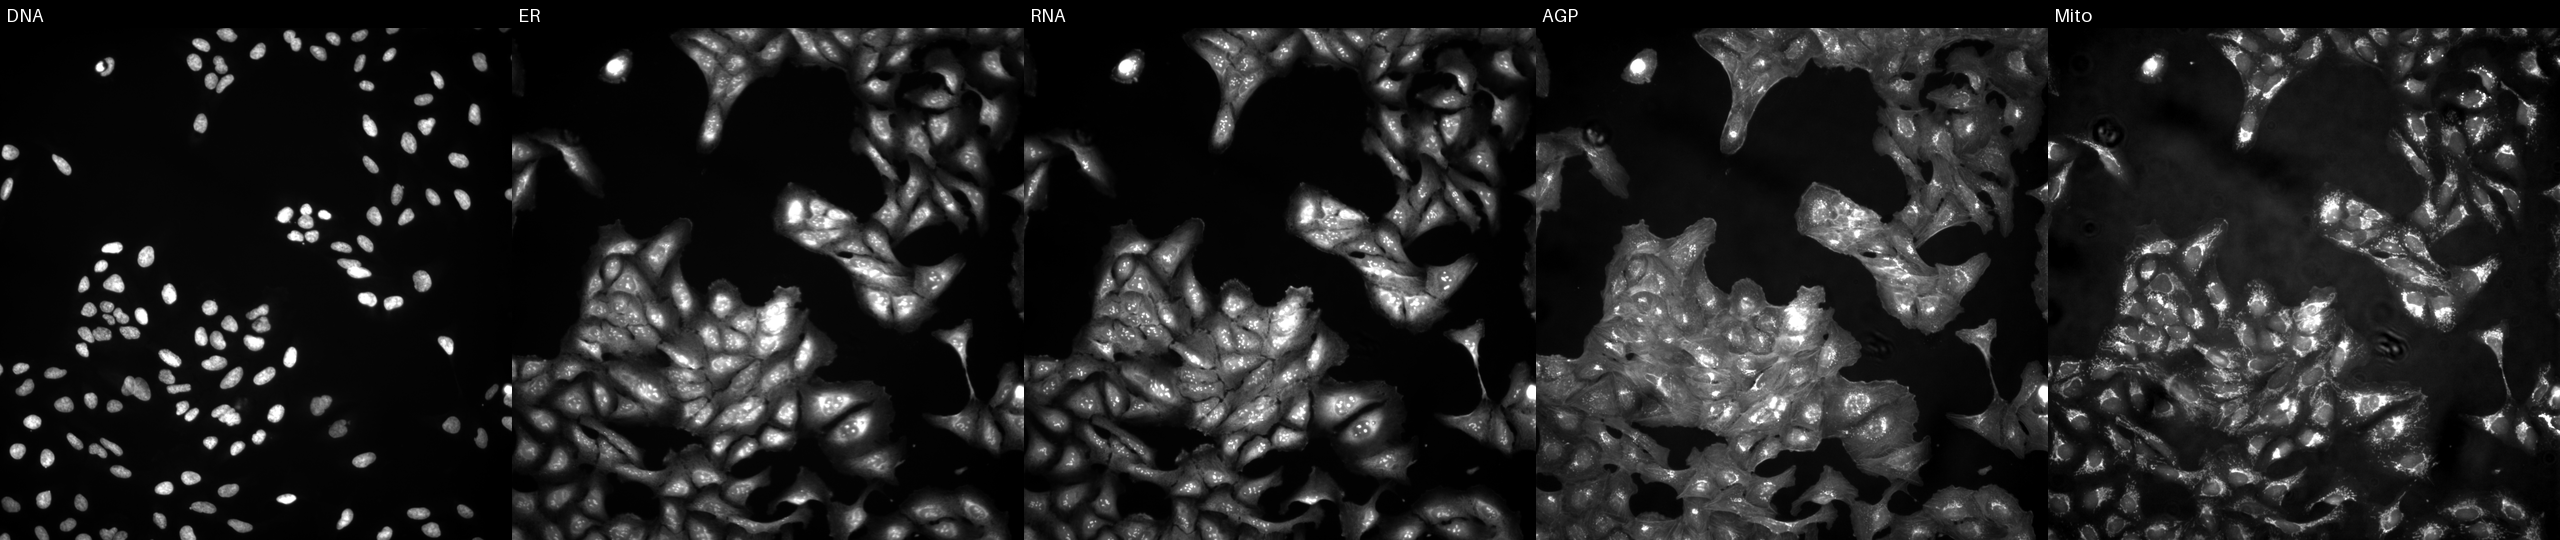
Five-channel Cell Painting image of U2OS cells untreated (empty-well control) (JUMP id JCP2022_999999). Panels show, left to right, Hoechst 33342, concanavalin A, SYTO 14, phalloidin and WGA, MitoTracker. Source 4, plate BR00123946, well H11.